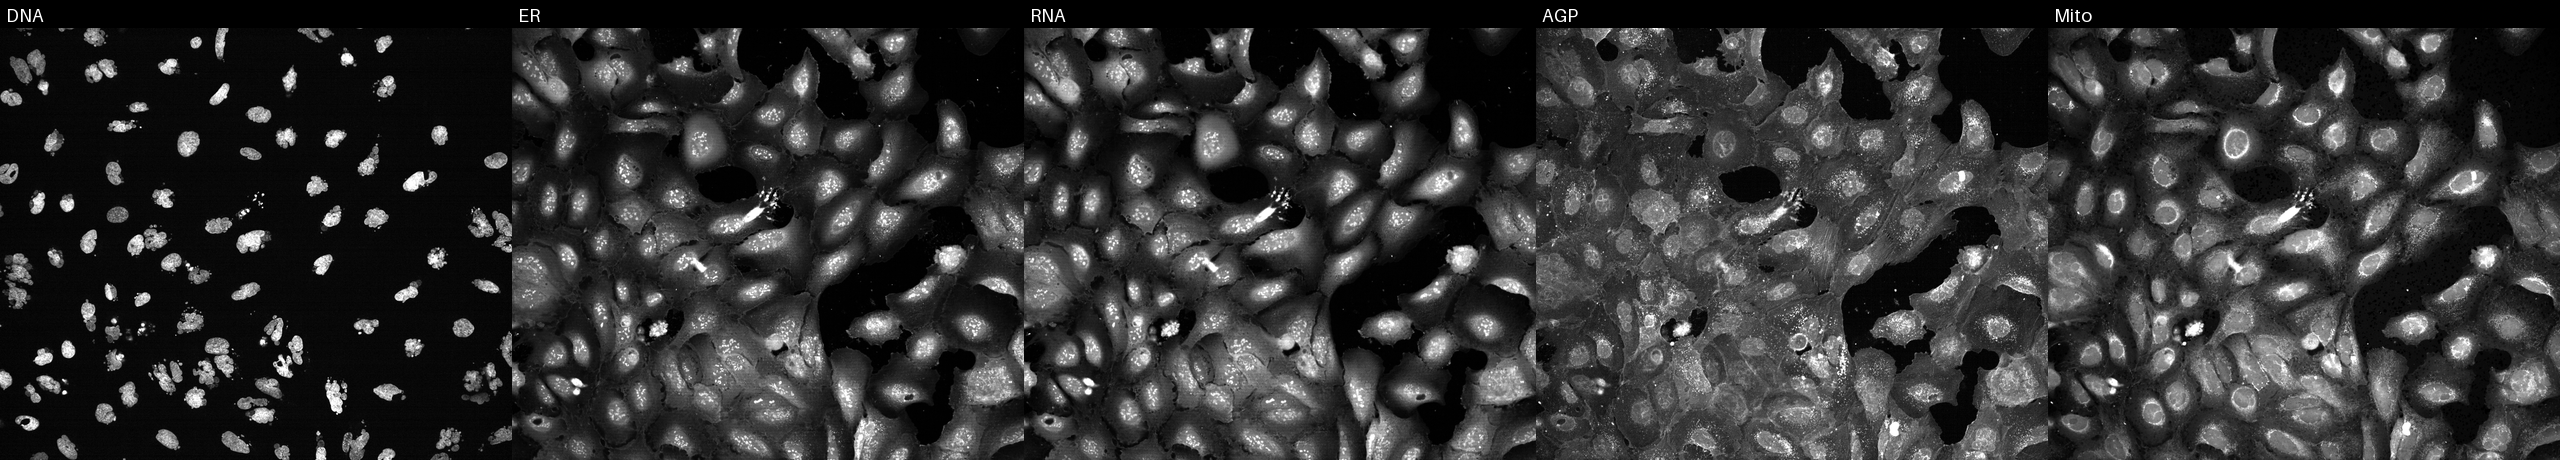
JUMP Cell Painting — CRISPR plate. U2OS cells treated with AMG900 (positive-control compound) (JUMP id JCP2022_037716). From left to right: DNA, ER, RNA, AGP, and Mito.